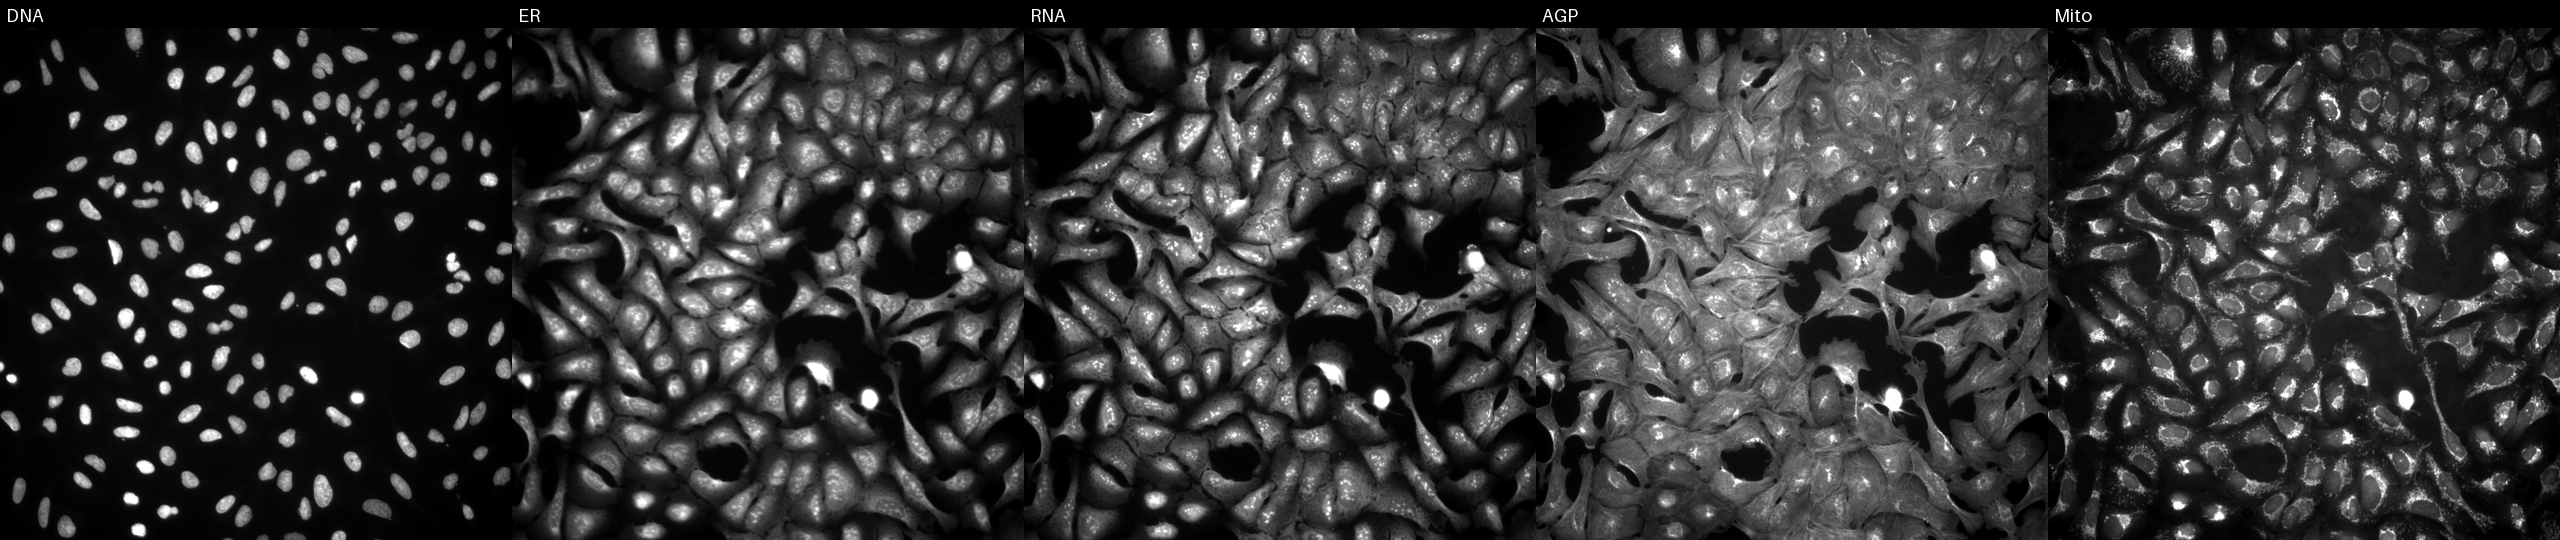
High-content fluorescence microscopy (Cell Painting). Cell line: U2OS. Perturbation: untreated (empty-well control). The five panels, left to right, show DNA, ER, RNA, AGP, and Mito. Source 4, plate BR00123509, well A06.